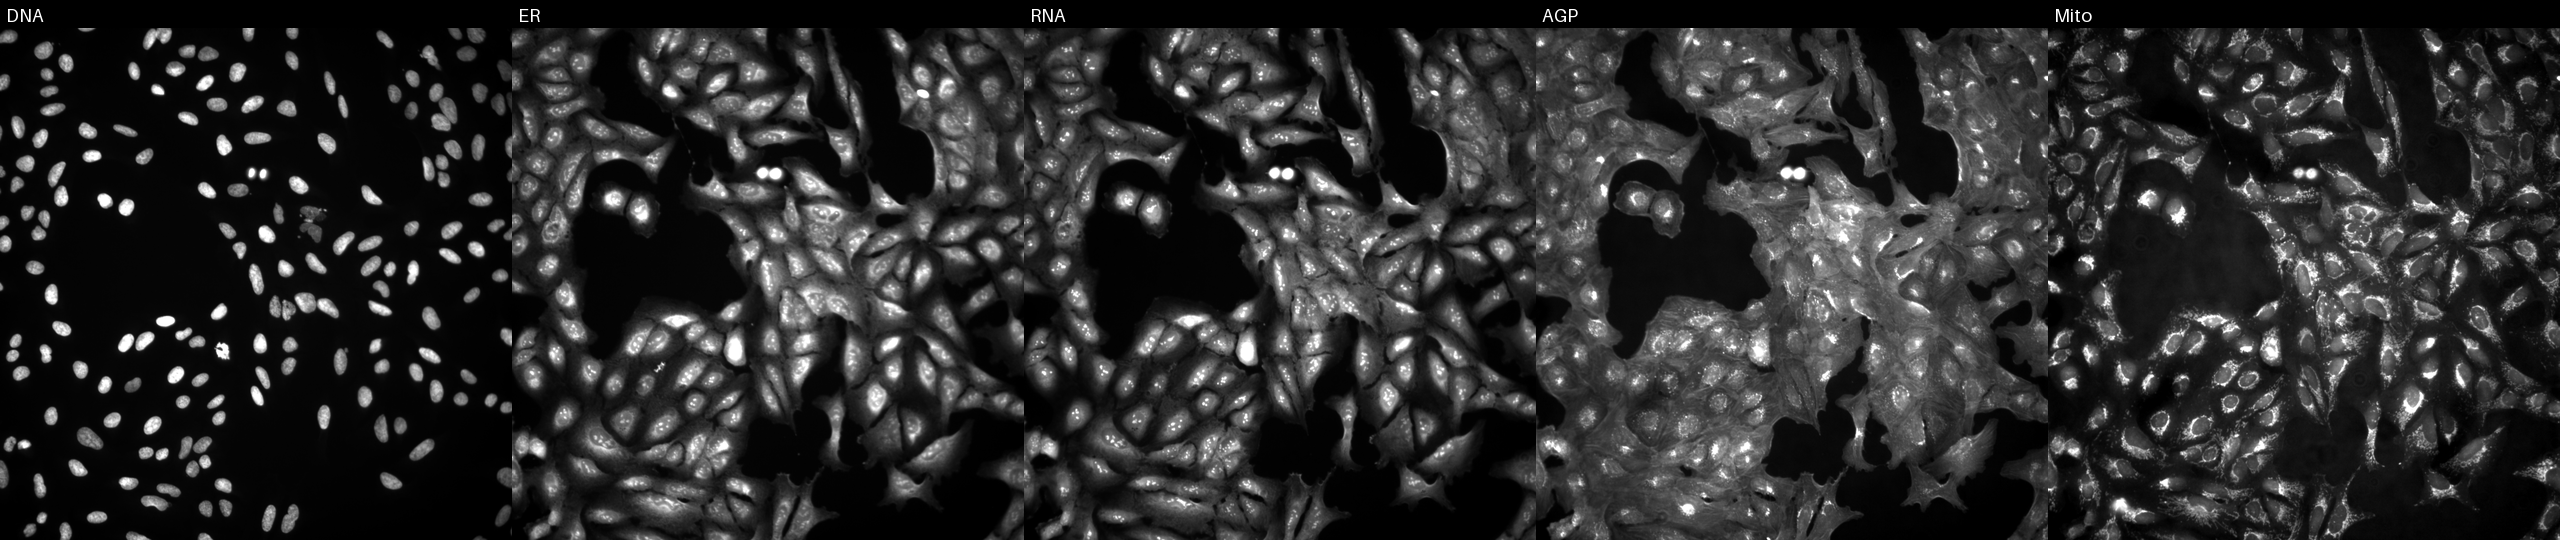
High-content fluorescence microscopy (Cell Painting). Cell line: U2OS. Perturbation: untreated (empty-well control) (JUMP id JCP2022_999999). Panels show, left to right, Hoechst 33342, concanavalin A, SYTO 14, phalloidin and WGA, MitoTracker. Source 4, plate BR00123946, well K19.